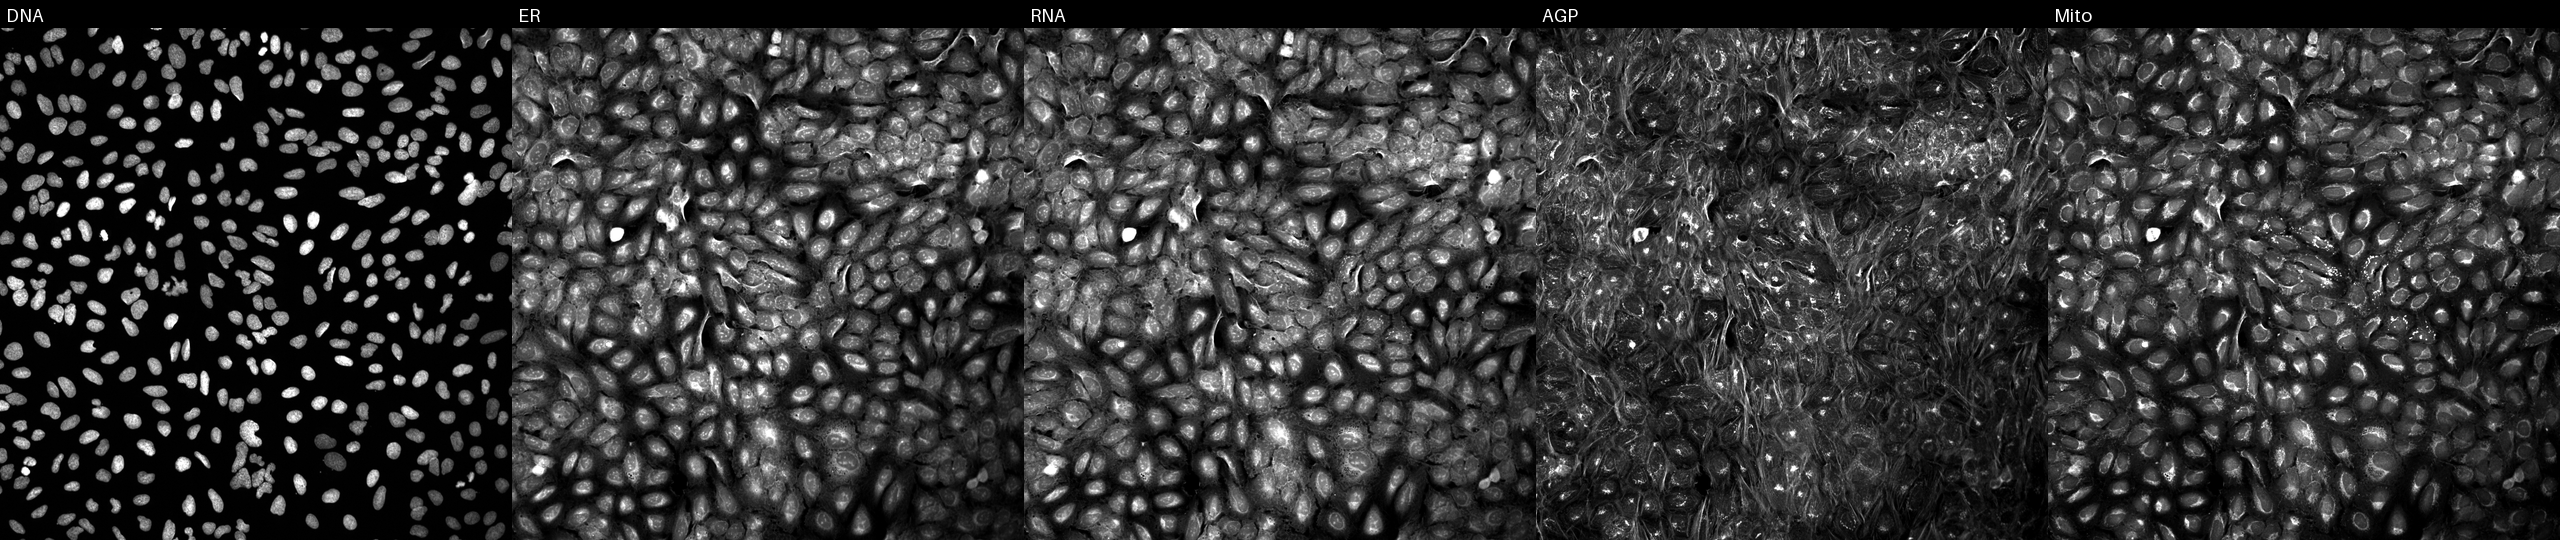
The five panels, left to right, show DNA (nuclei); ER (endoplasmic reticulum); RNA (nucleoli and cytoplasmic RNA); AGP (actin cytoskeleton, Golgi, and plasma membrane); Mito (mitochondria). U2OS osteosarcoma cells treated with a small-molecule compound (InChIKey RSBCSHUOPBBKNZ-UHFFFAOYSA-N) (JUMP id JCP2022_080372). Cell Painting assay, JUMP-CP dataset.